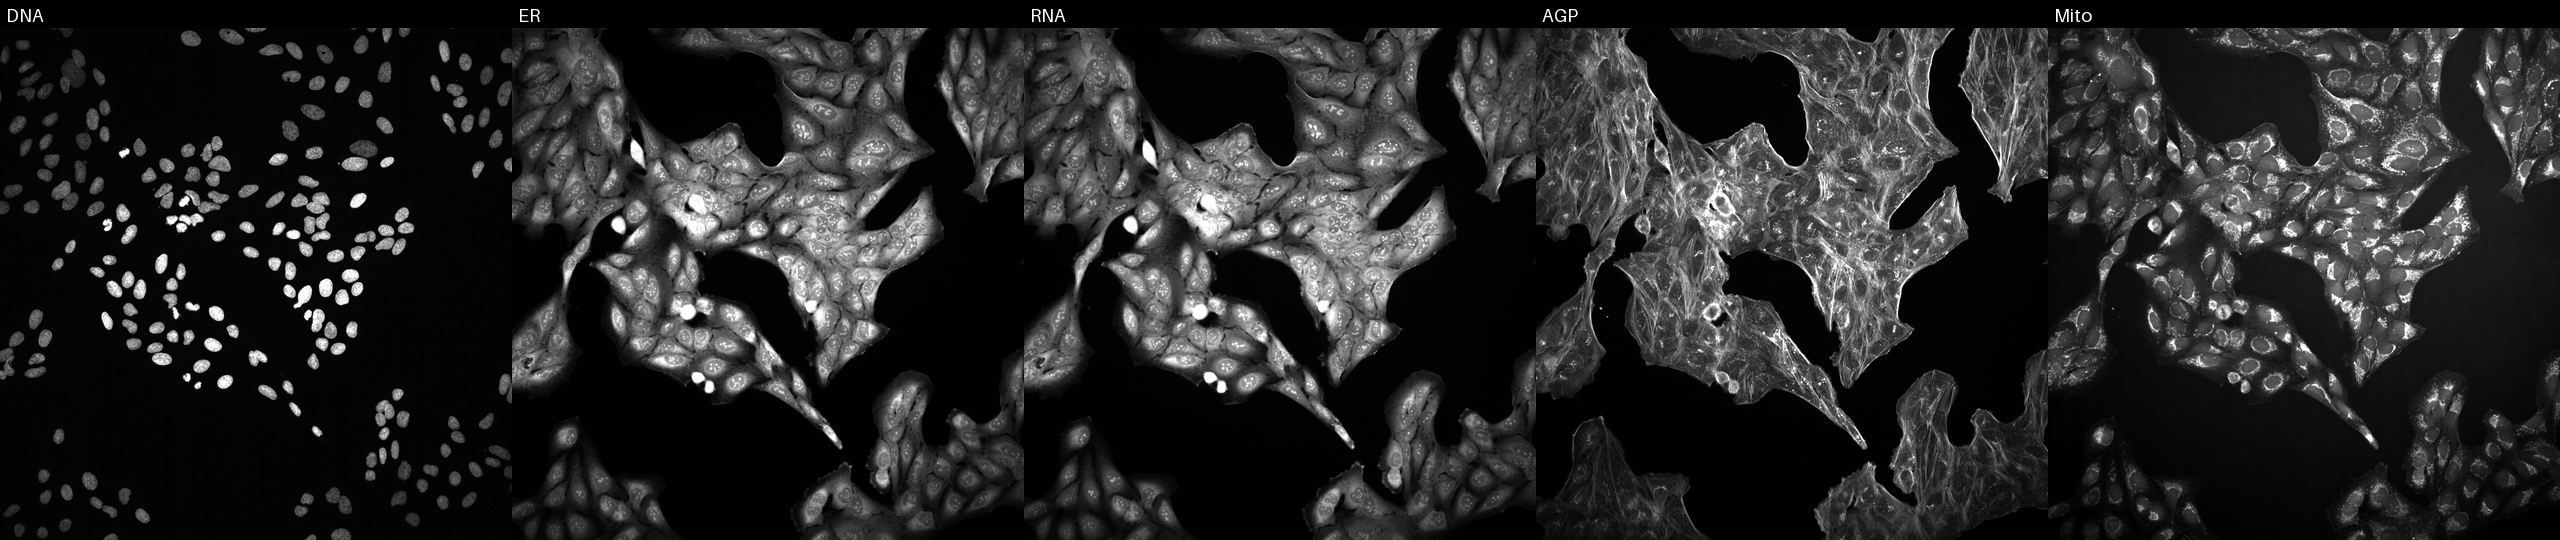
U2OS cells, Cell Painting assay, perturbed with a small-molecule compound (InChIKey IYAYHZZWYNXHEQ-UHFFFAOYSA-N). Channels (left→right): DNA, ER, RNA, AGP, and Mito. Each panel is percentile-stretched 16-bit fluorescence. Source 2, plate 1053597936, well K23.